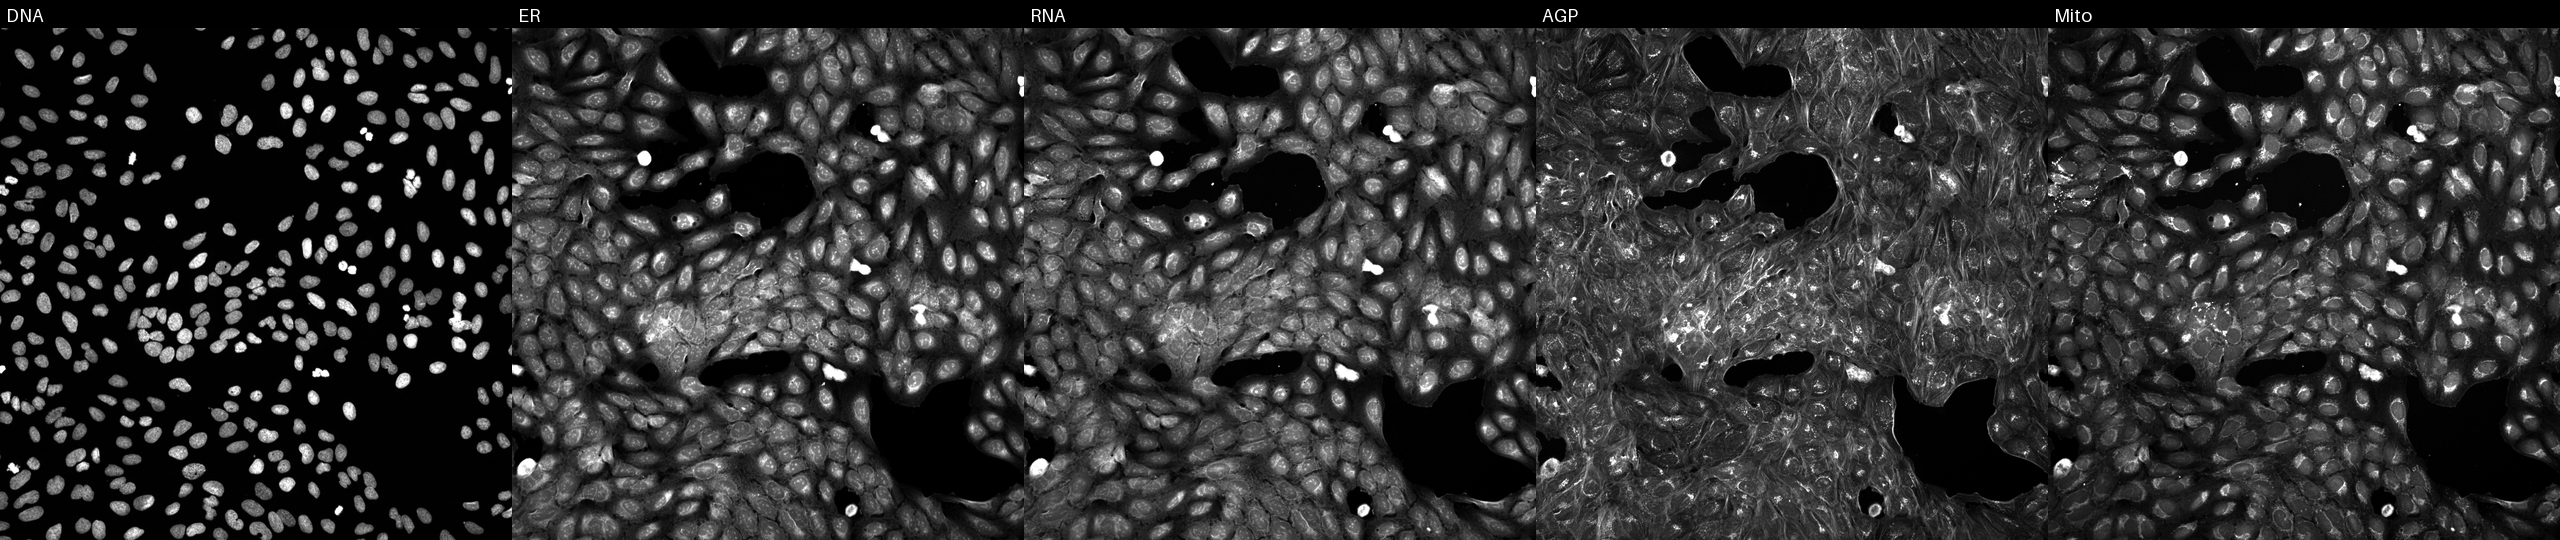
This image strip shows the five Cell Painting channels for a single field of U2OS cells treated with a small-molecule compound (InChIKey ZJTISUDSKJRWLN-UHFFFAOYSA-N) [SMILES: O=C(N=c1nc2ncccn2[nH]1)c1noc2c1CCCC2]. Panels show, left to right, DNA (nuclei); ER (endoplasmic reticulum); RNA (nucleoli and cytoplasmic RNA); AGP (actin cytoskeleton, Golgi, and plasma membrane); Mito (mitochondria).